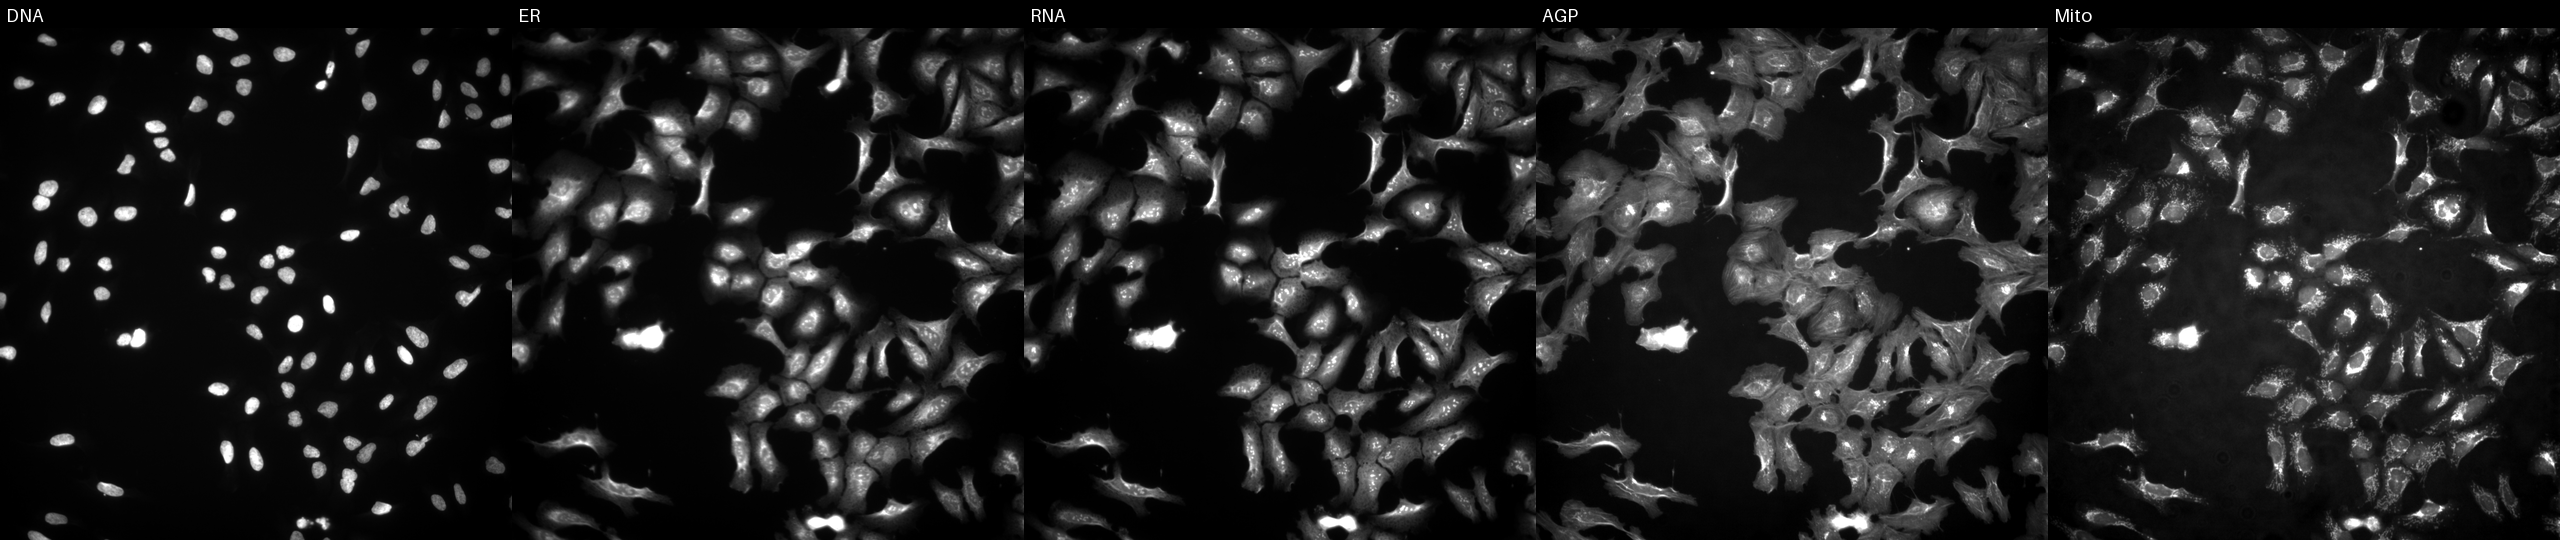
Channels (left→right): DNA (nuclei); ER (endoplasmic reticulum); RNA (nucleoli and cytoplasmic RNA); AGP (actin cytoskeleton, Golgi, and plasma membrane); Mito (mitochondria). U2OS osteosarcoma cells overexpressing RTL8C via ORF transduction (JUMP id JCP2022_901912). Cell Painting assay, JUMP-CP dataset.